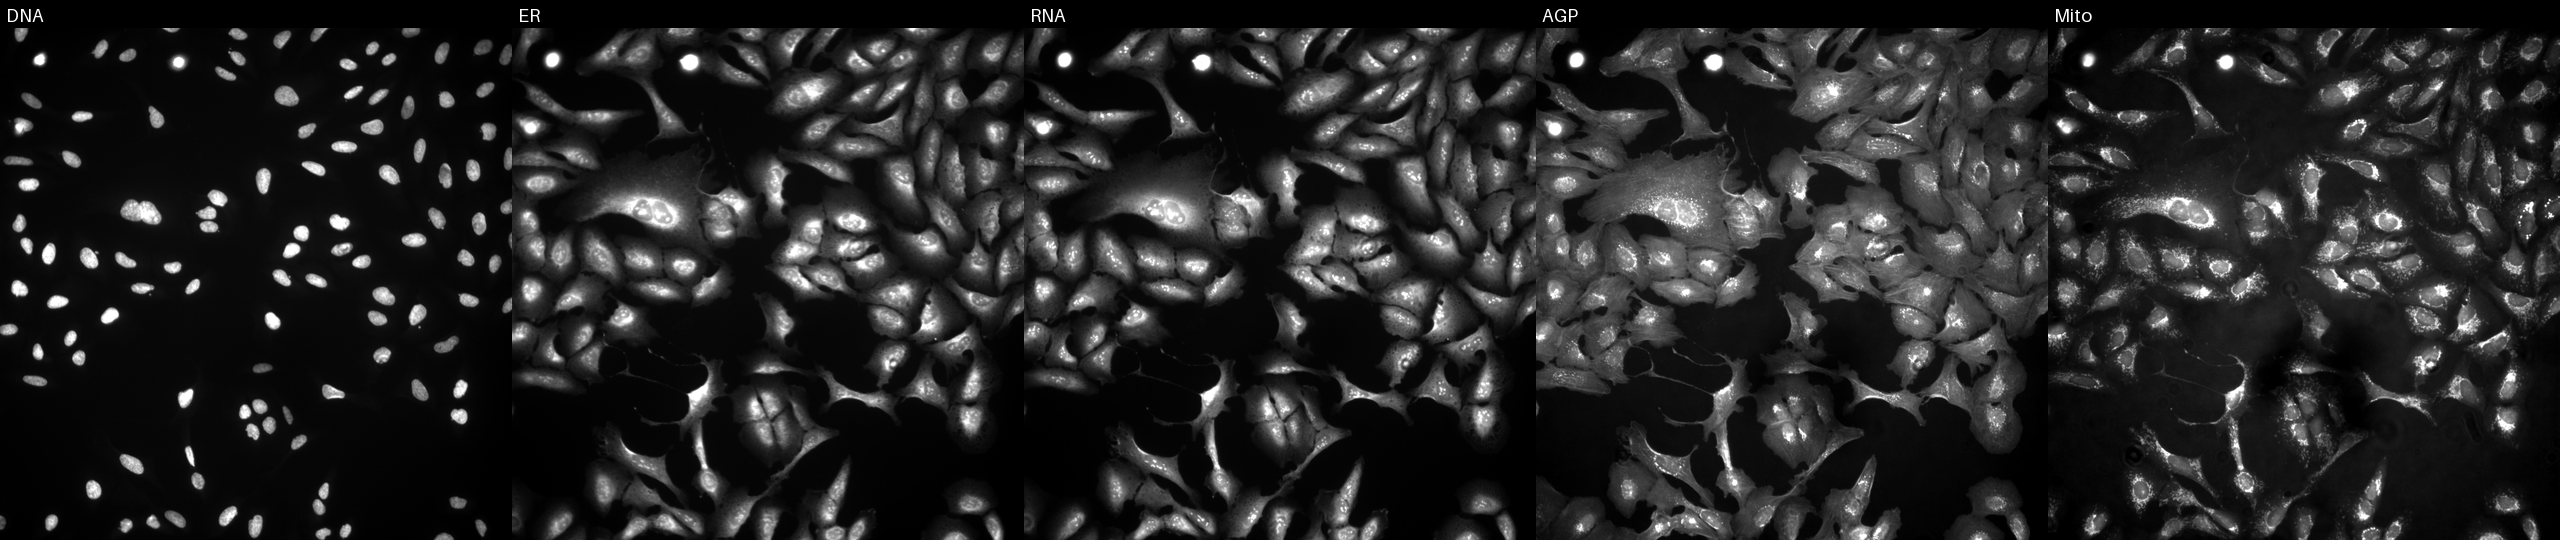
Panels show, left to right, DNA (nuclei); ER (endoplasmic reticulum); RNA (nucleoli and cytoplasmic RNA); AGP (actin cytoskeleton, Golgi, and plasma membrane); Mito (mitochondria). U2OS osteosarcoma cells overexpressing ING5 via ORF transduction (JUMP id JCP2022_904084). Cell Painting assay, JUMP-CP dataset.